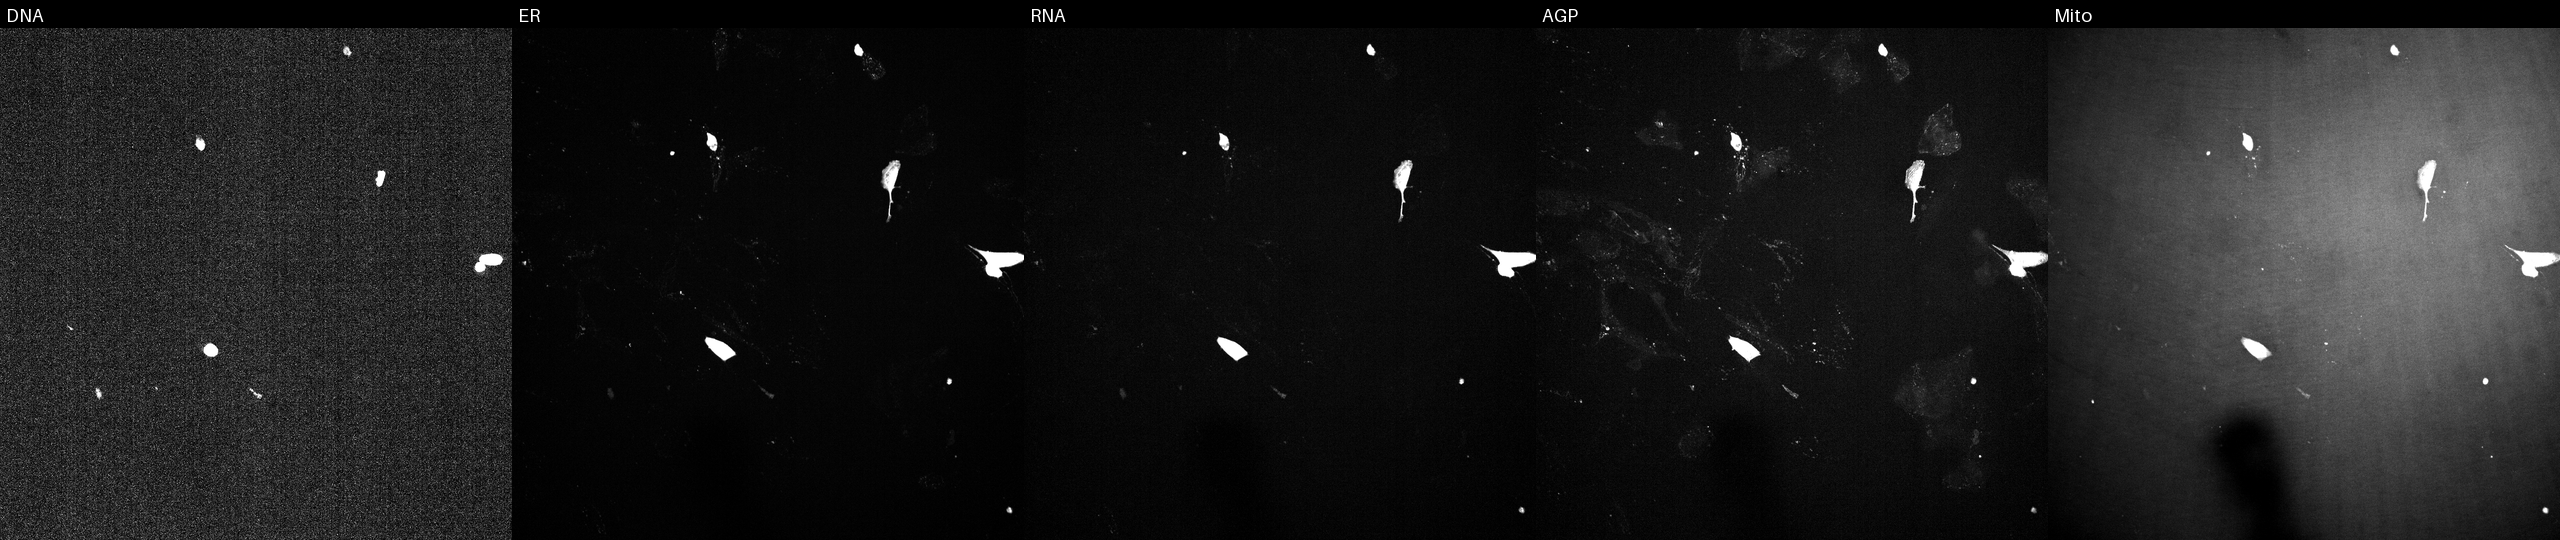
Panels show, left to right, Hoechst 33342, concanavalin A, SYTO 14, phalloidin and WGA, MitoTracker. U2OS osteosarcoma cells perturbed with a small-molecule compound (InChIKey SOOPLNPQGWJZHY-UHFFFAOYSA-N). Cell Painting assay, JUMP-CP dataset.